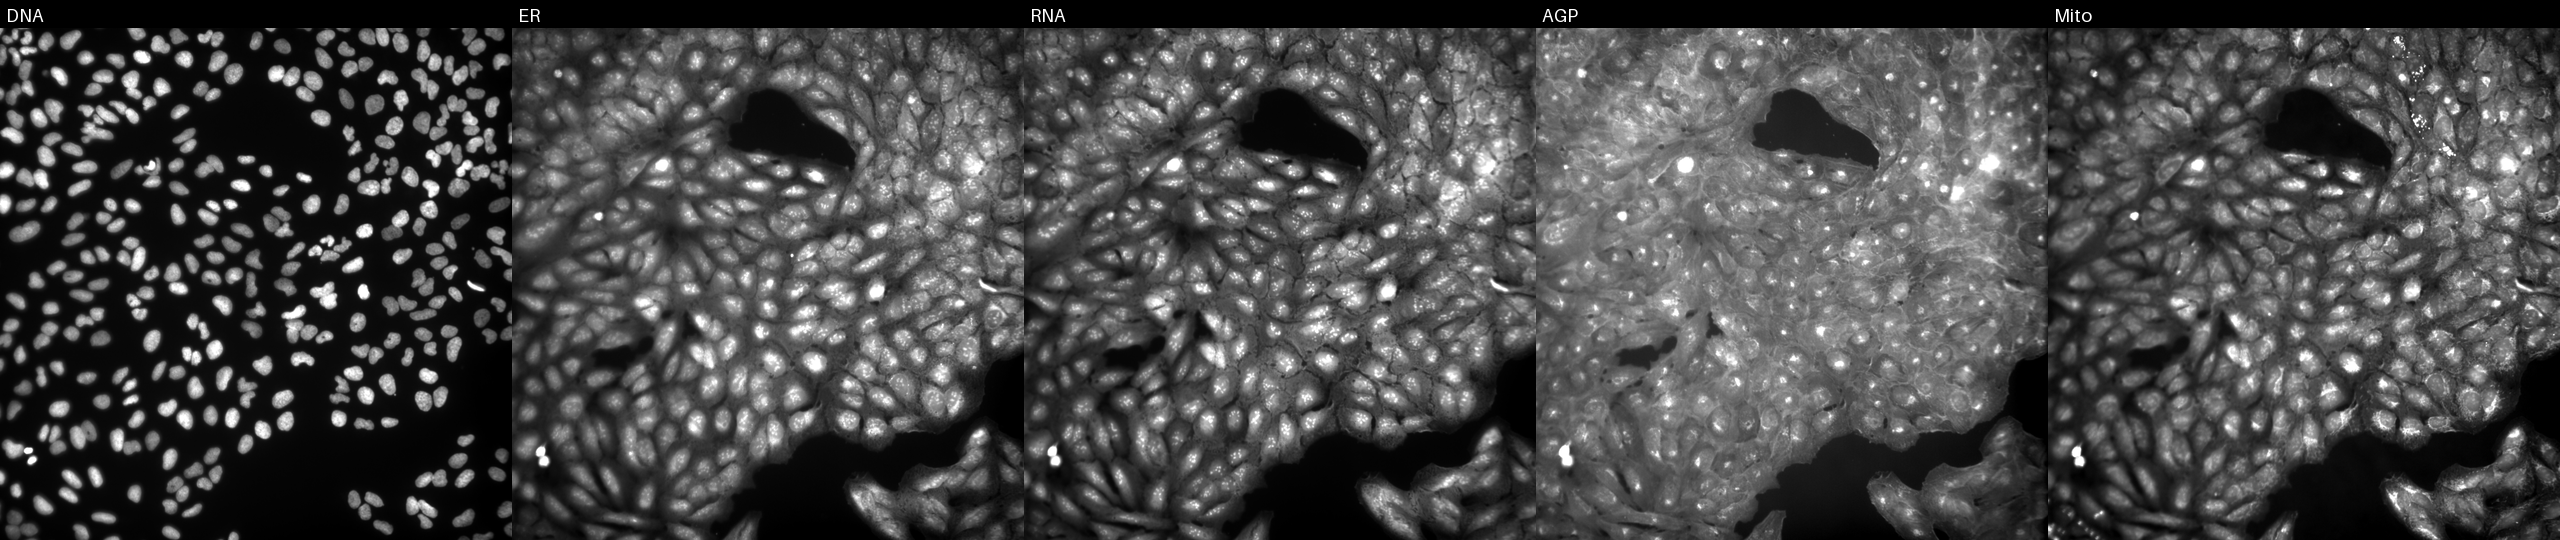
U2OS cells, Cell Painting assay, exposed to a small-molecule compound (InChIKey RTZSXVPSETUDMY-UHFFFAOYSA-N) [SMILES: CC(=O)c1ccc(NC(=O)c2cccc(N3C(=O)c4ccccc4C3=O)c2)cc1] (JUMP id JCP2022_080727). Panels show, left to right, DNA, ER, RNA, AGP, and Mito. Each panel is percentile-stretched 16-bit fluorescence.